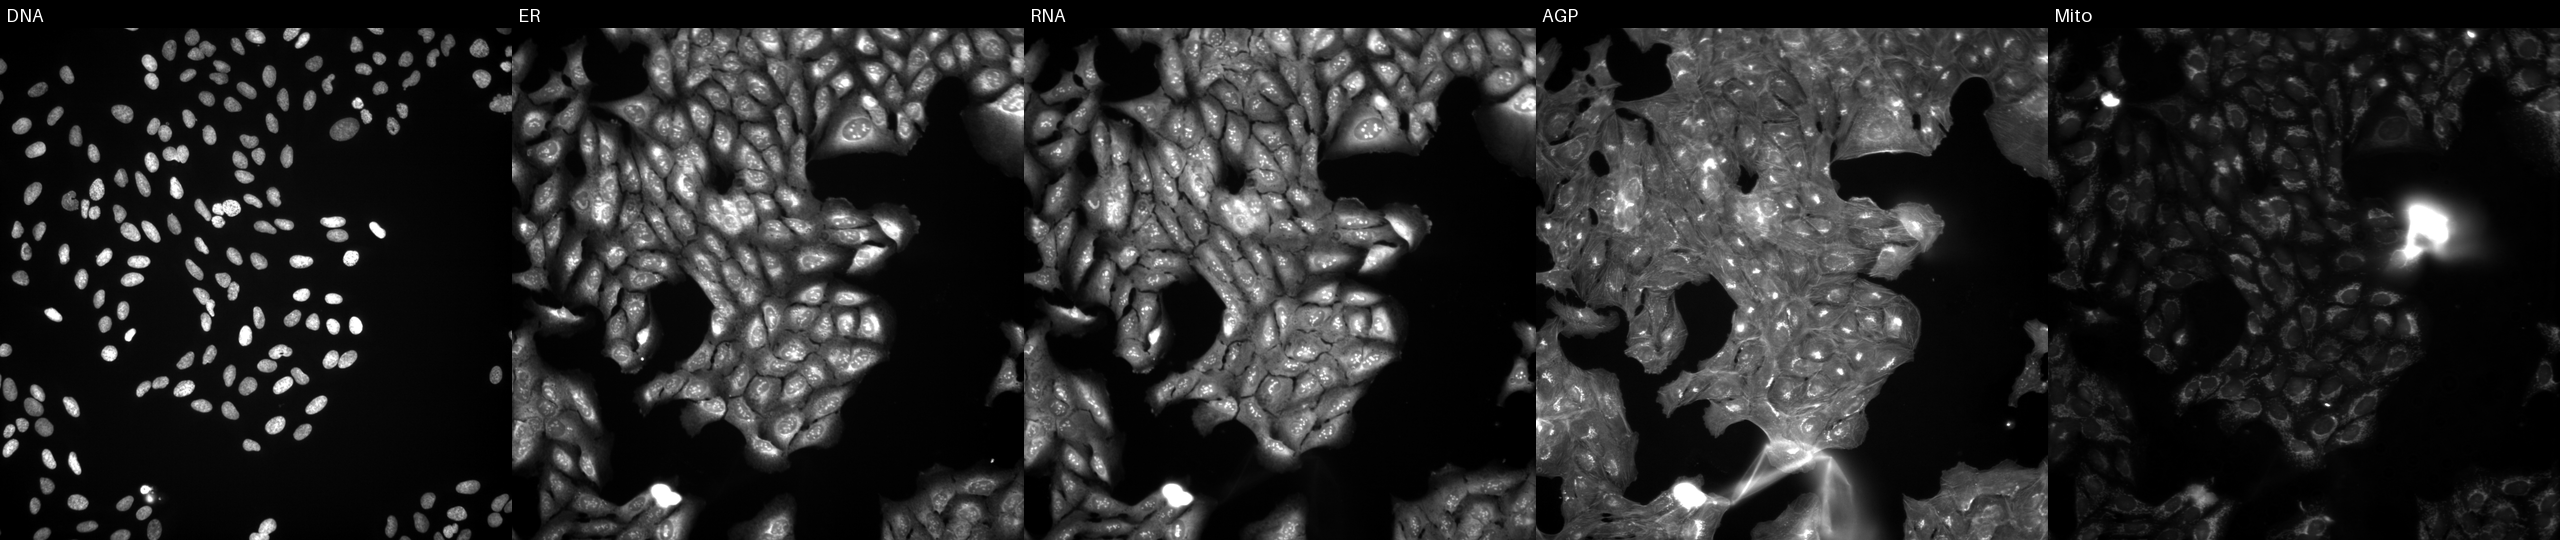
U2OS cells, Cell Painting assay, exposed to a small-molecule compound (InChIKey KXDROGADUISDGY-UHFFFAOYSA-N) [SMILES: N=C(NCc1ccccc1)NC(=O)c1nc(Cl)c(=N)[nH]c1N]. Panels show, left to right, Hoechst 33342, concanavalin A, SYTO 14, phalloidin and WGA, MitoTracker. Each panel is percentile-stretched 16-bit fluorescence. Source 3, plate JCPQC052, well B21.